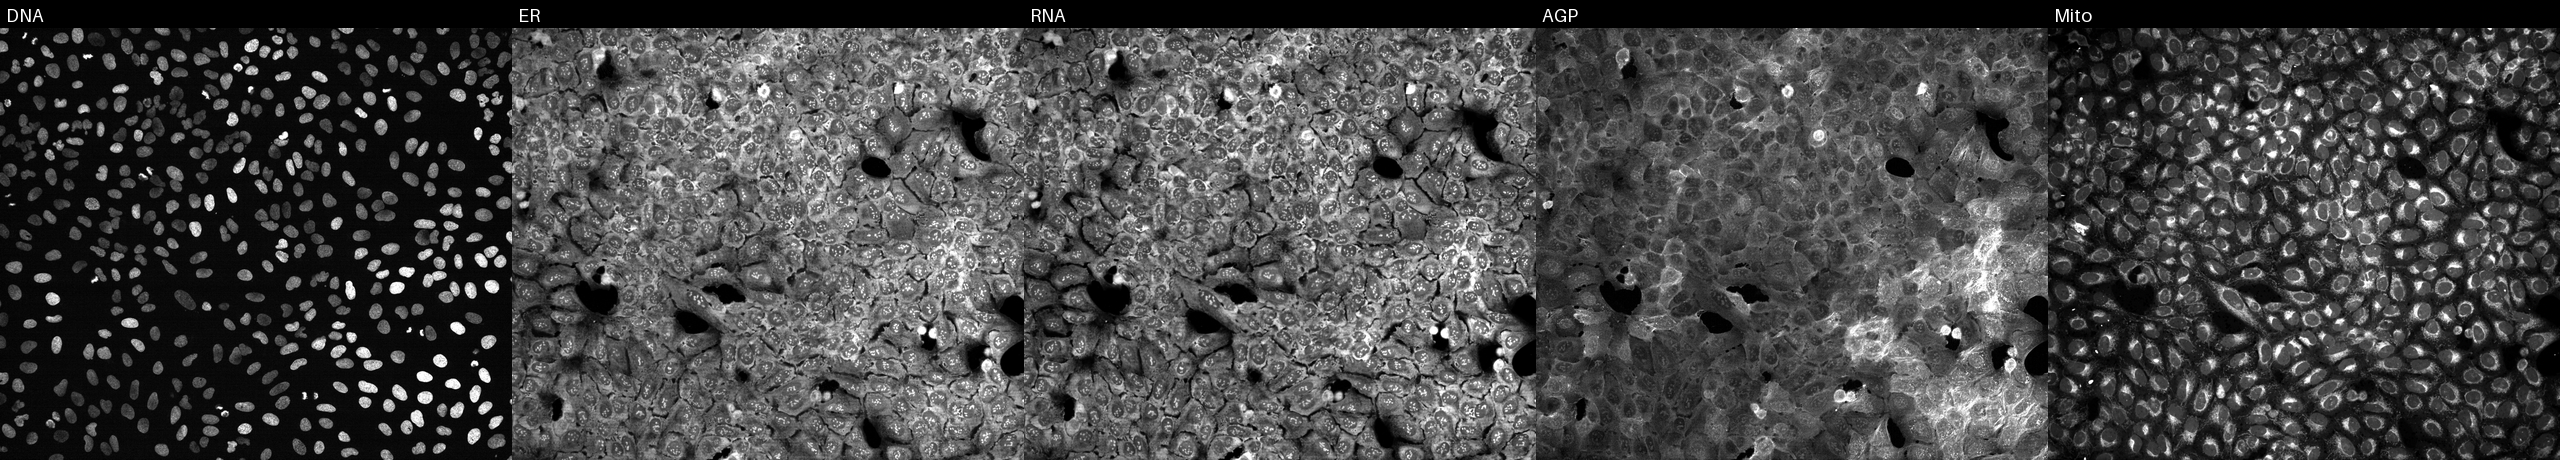
High-content fluorescence microscopy (Cell Painting). Cell line: U2OS. Perturbation: exposed to DMSO alone as a negative control. The five panels, left to right, show DNA (nuclei); ER (endoplasmic reticulum); RNA (nucleoli and cytoplasmic RNA); AGP (actin cytoskeleton, Golgi, and plasma membrane); Mito (mitochondria). Source 13, plate CP-CC9-R2-01, well C02.